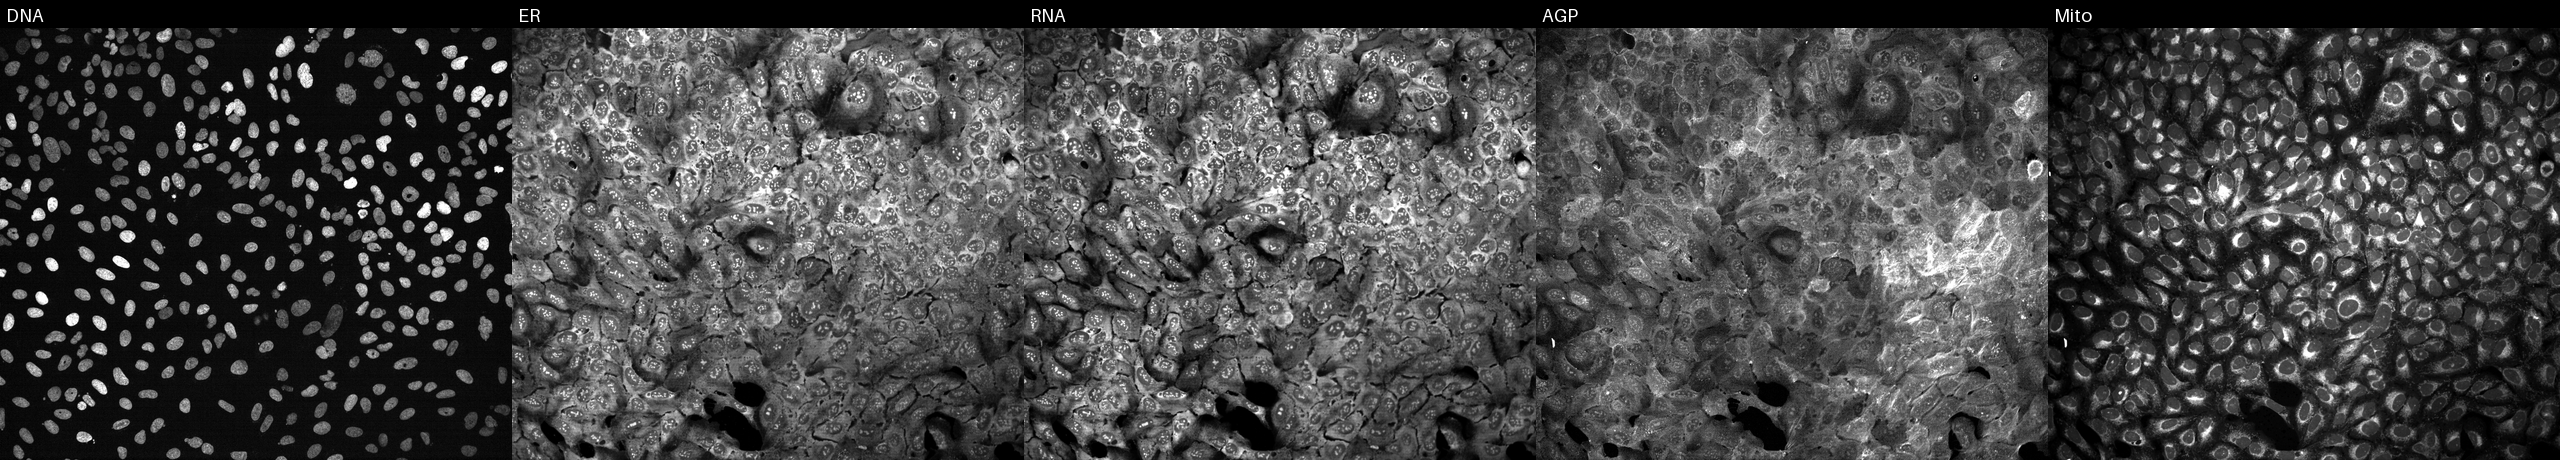
JUMP Cell Painting — CRISPR plate. U2OS cells following CRISPR knockout of CHD7. The five panels, left to right, show Hoechst 33342, concanavalin A, SYTO 14, phalloidin and WGA, MitoTracker. Source 13, plate CP-CC9-R2-01, well M15.